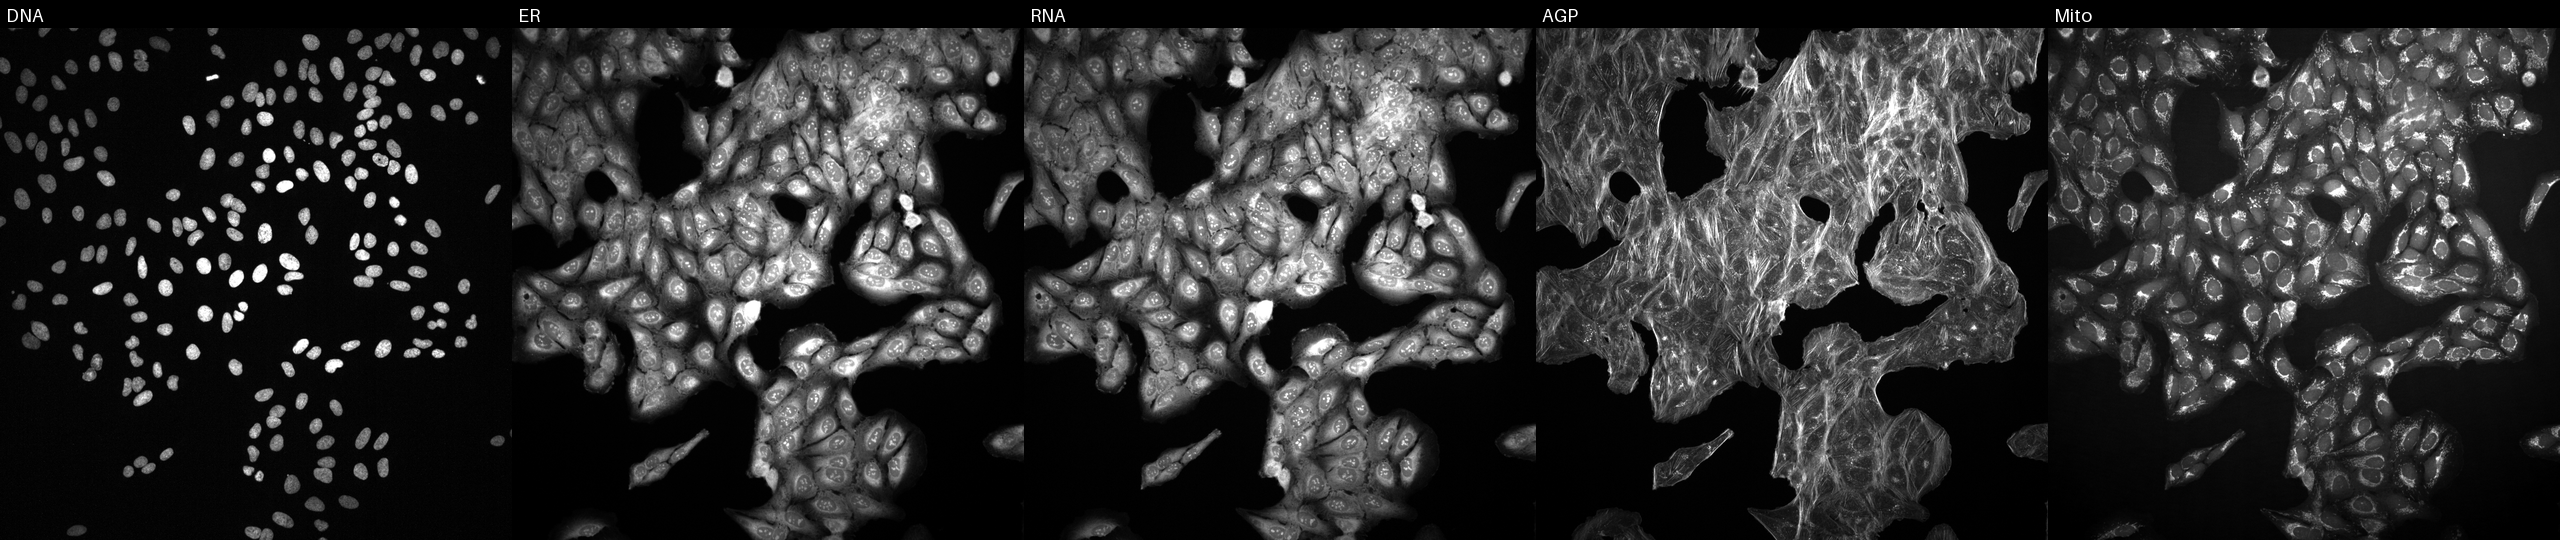
This image strip shows the five Cell Painting channels for a single field of U2OS cells treated with DMSO vehicle only (negative control) (JUMP id JCP2022_033924). From left to right: DNA, ER, RNA, AGP, and Mito. Source 2, plate 1053597936, well P11.